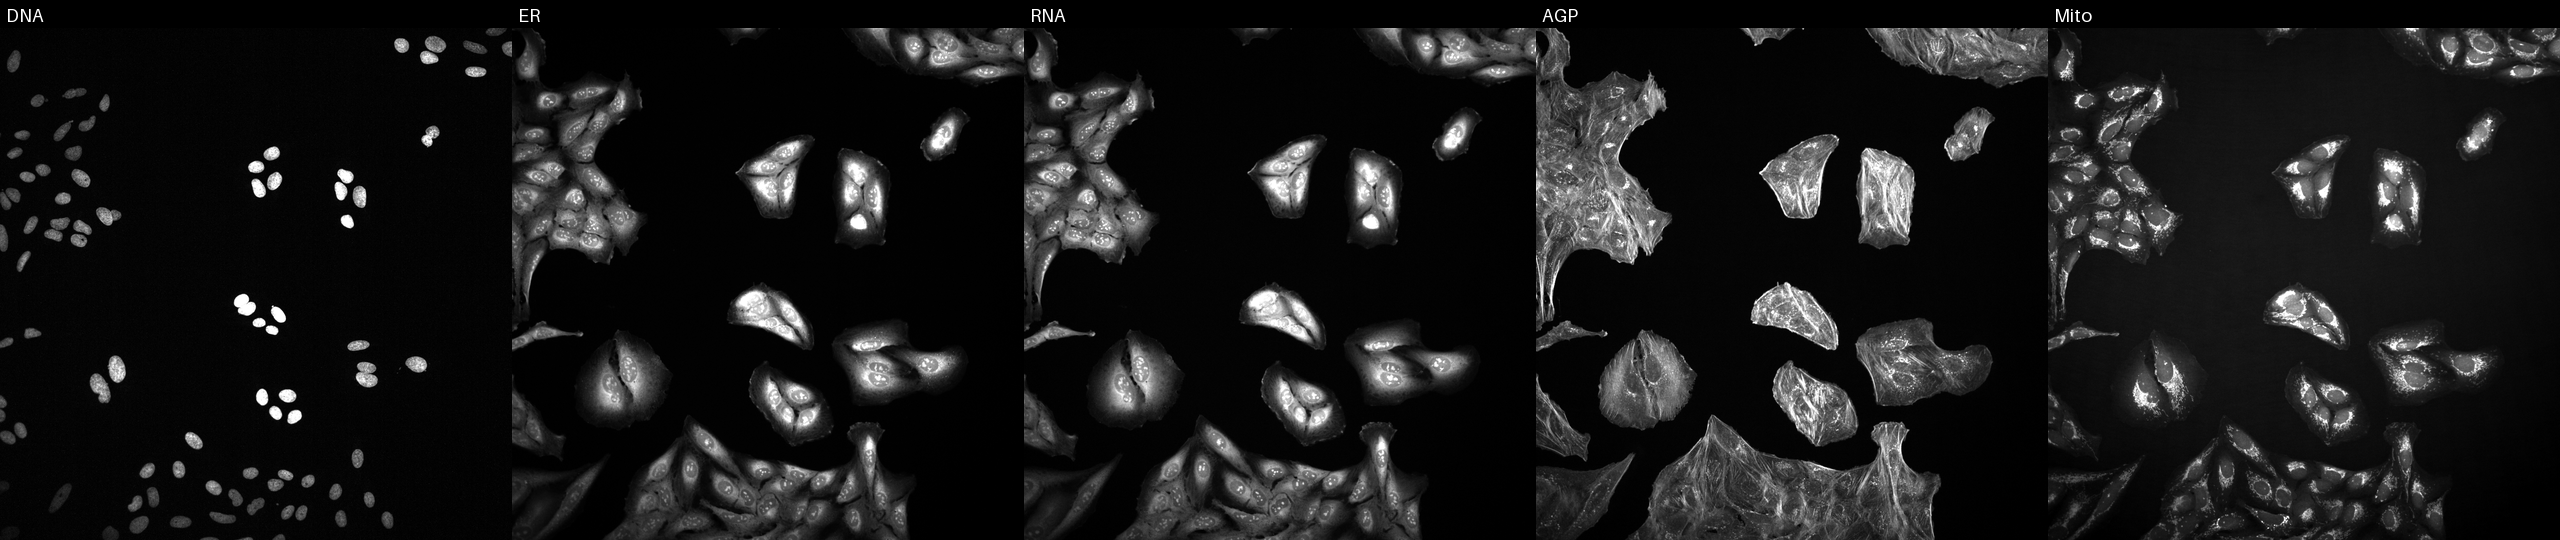
This image strip shows the five Cell Painting channels for a single field of U2OS cells perturbed with a small-molecule compound (InChIKey ZIUDADZJCKGWKR-UHFFFAOYSA-N). From left to right: Hoechst 33342, concanavalin A, SYTO 14, phalloidin and WGA, MitoTracker.